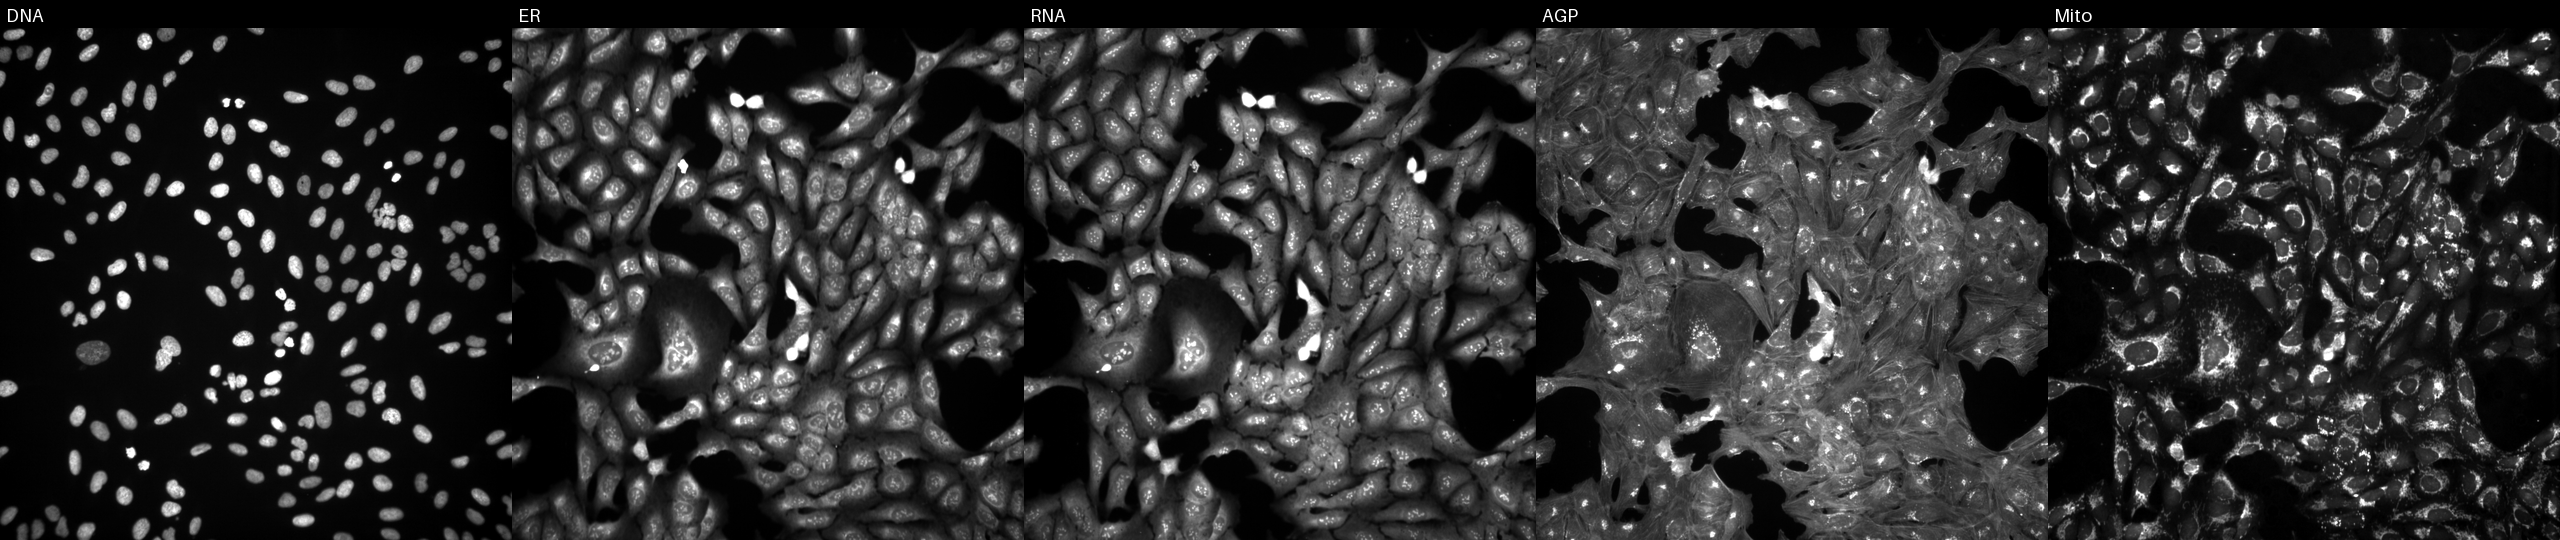
This image strip shows the five Cell Painting channels for a single field of U2OS cells perturbed with a small-molecule compound (InChIKey FLDSLBWEXIIBTM-UHFFFAOYSA-N). The five panels, left to right, show DNA, ER, RNA, AGP, and Mito.